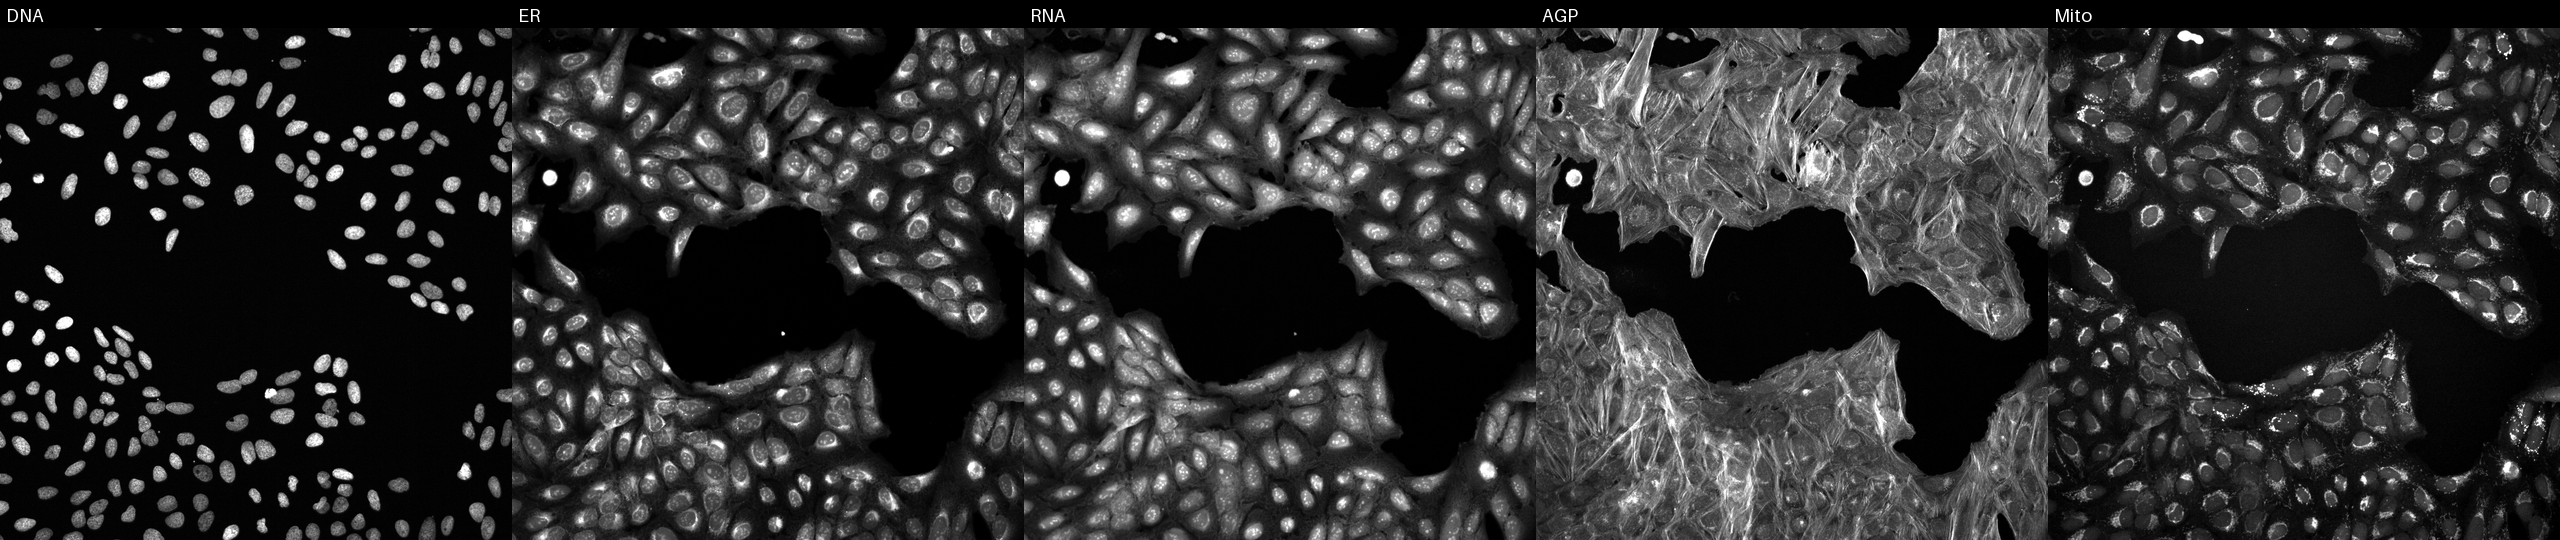
U2OS cells, Cell Painting assay, perturbed with a small-molecule compound (InChIKey JUDBWFNPTLBKLT-UHFFFAOYSA-N) [SMILES: CC(=O)c1cccc(NC(=O)CC(c2cccs2)n2cccc2)c1] (JUMP id JCP2022_042151). Panels show, left to right, Hoechst 33342, concanavalin A, SYTO 14, phalloidin and WGA, MitoTracker. Each panel is percentile-stretched 16-bit fluorescence.